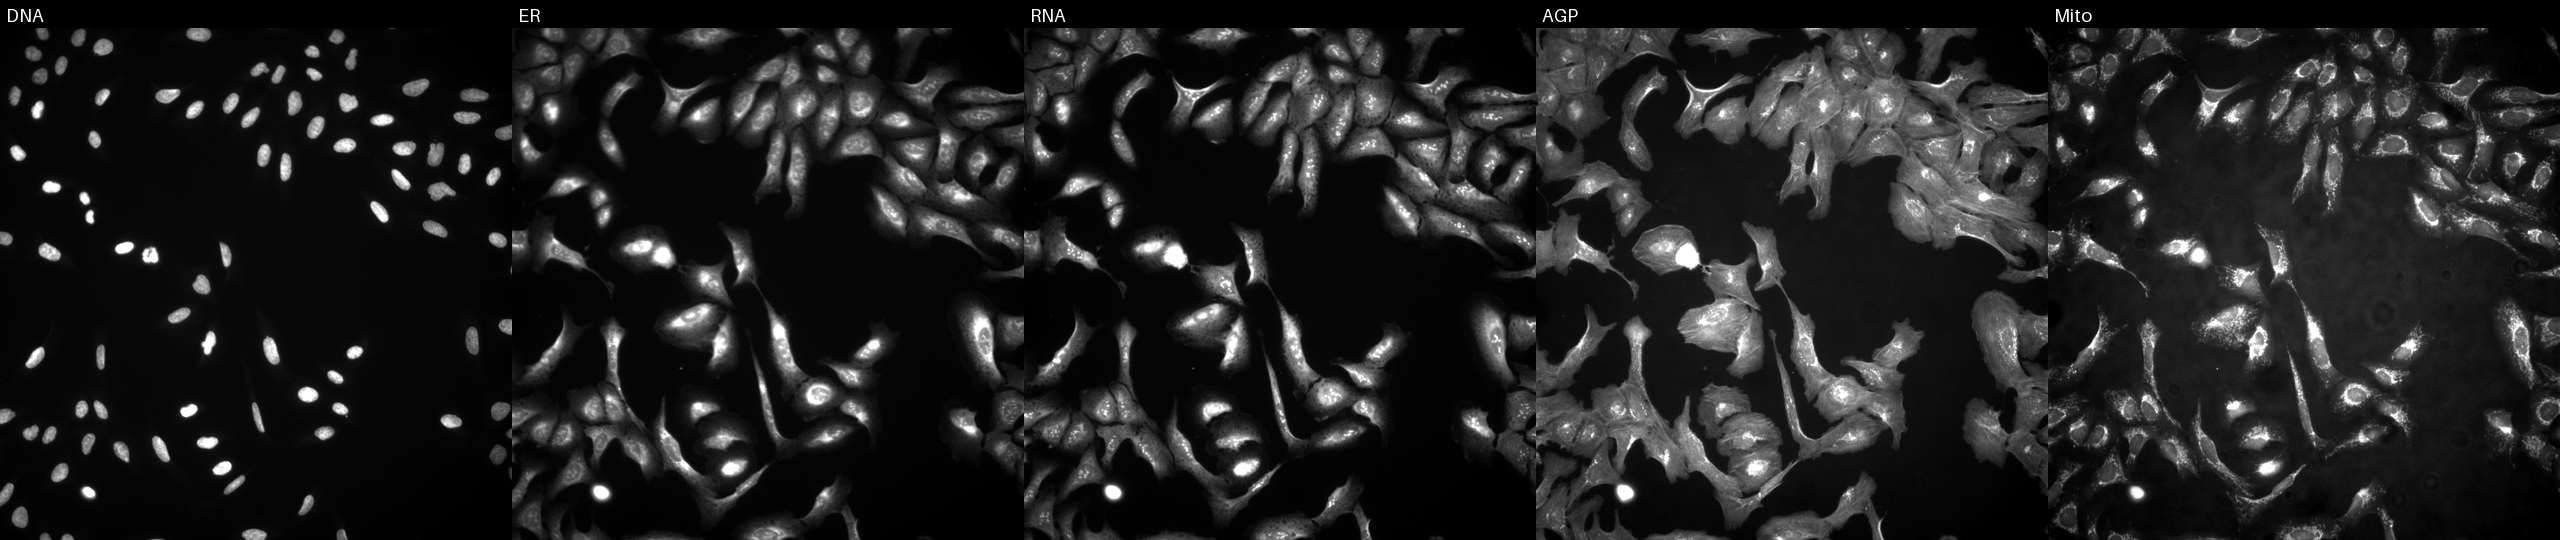
This image strip shows the five Cell Painting channels for a single field of U2OS cells expressing LacZ (ORF negative control). From left to right: Hoechst 33342, concanavalin A, SYTO 14, phalloidin and WGA, MitoTracker.